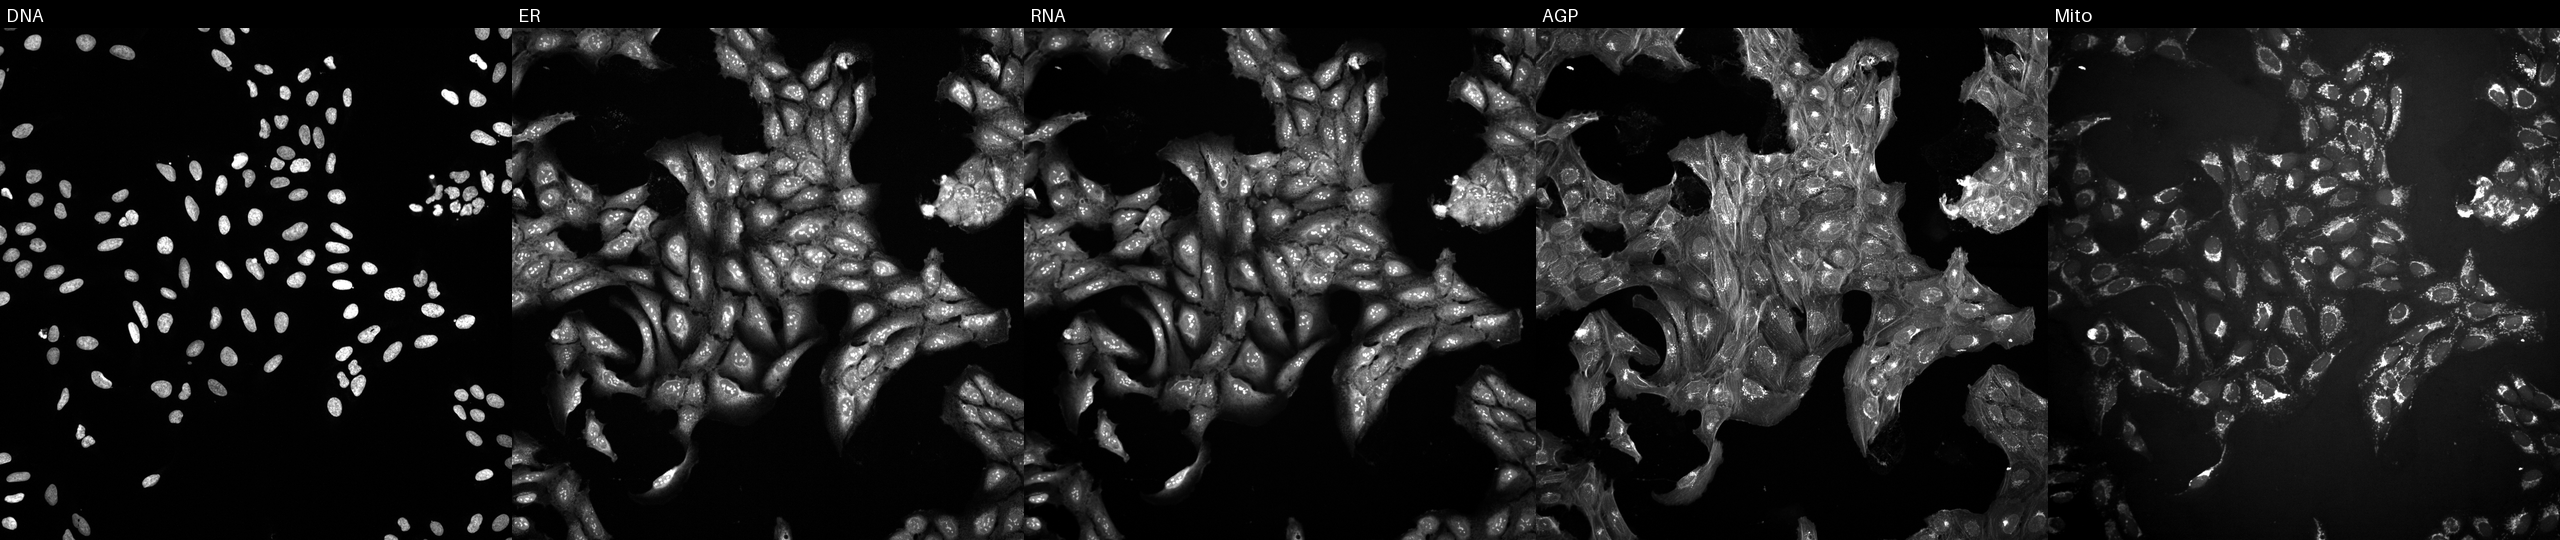
Five-channel Cell Painting image of U2OS cells in an empty control well (no perturbation). Channels (left→right): DNA, ER, RNA, AGP, and Mito. Source 10, plate Dest210531-152149, well G03.